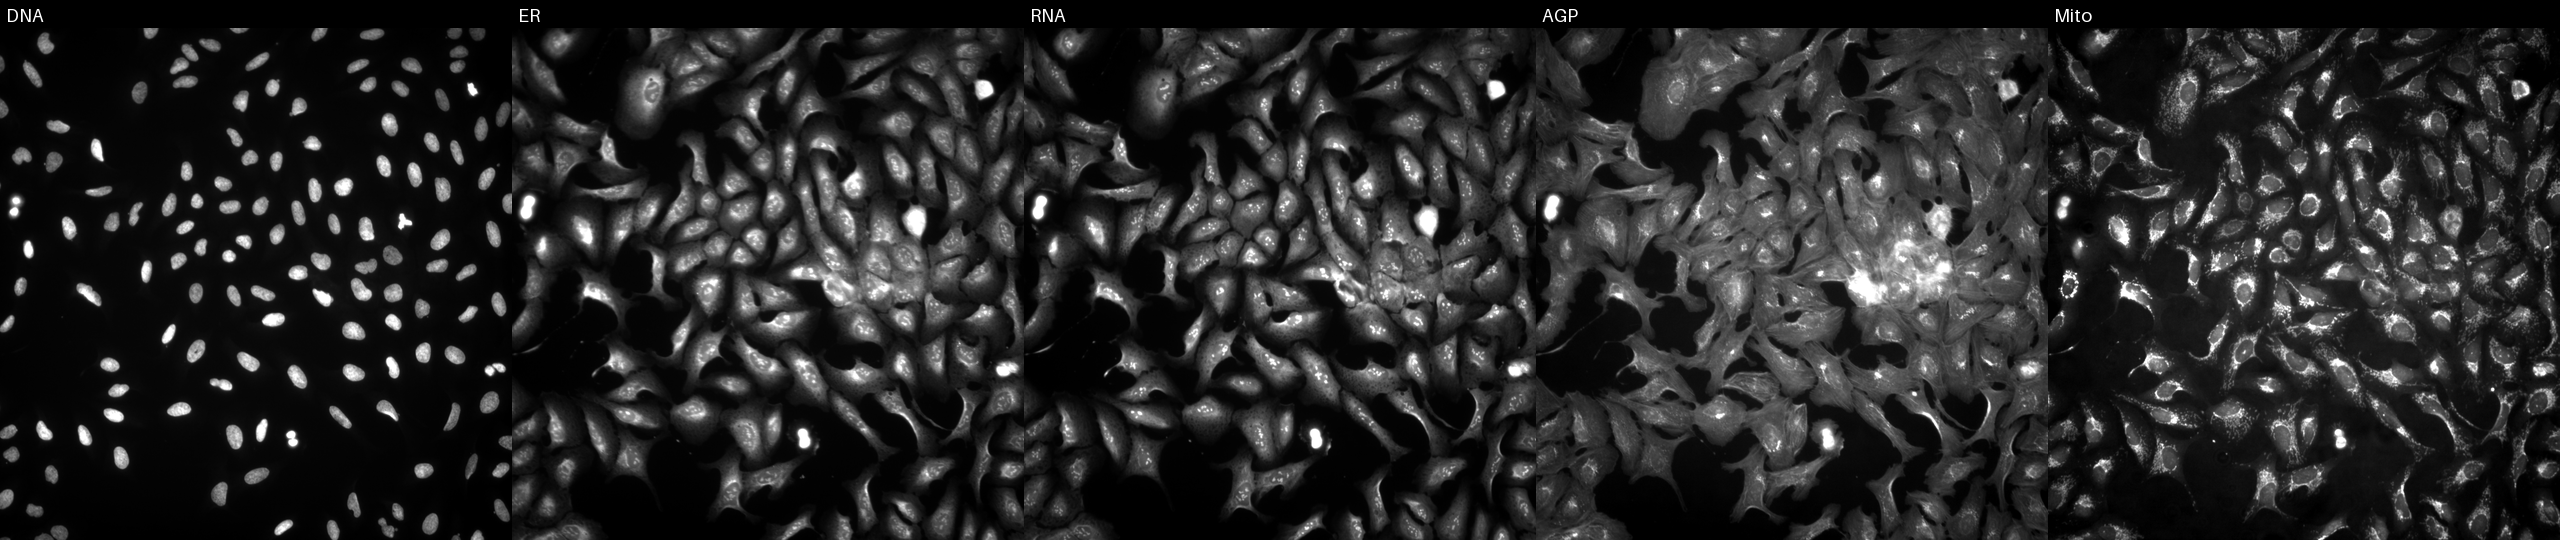
High-content fluorescence microscopy (Cell Painting). Cell line: U2OS. Perturbation: transduced with an ORF construct for STAU2 (JUMP id JCP2022_911040). The five panels, left to right, show DNA, ER, RNA, AGP, and Mito.